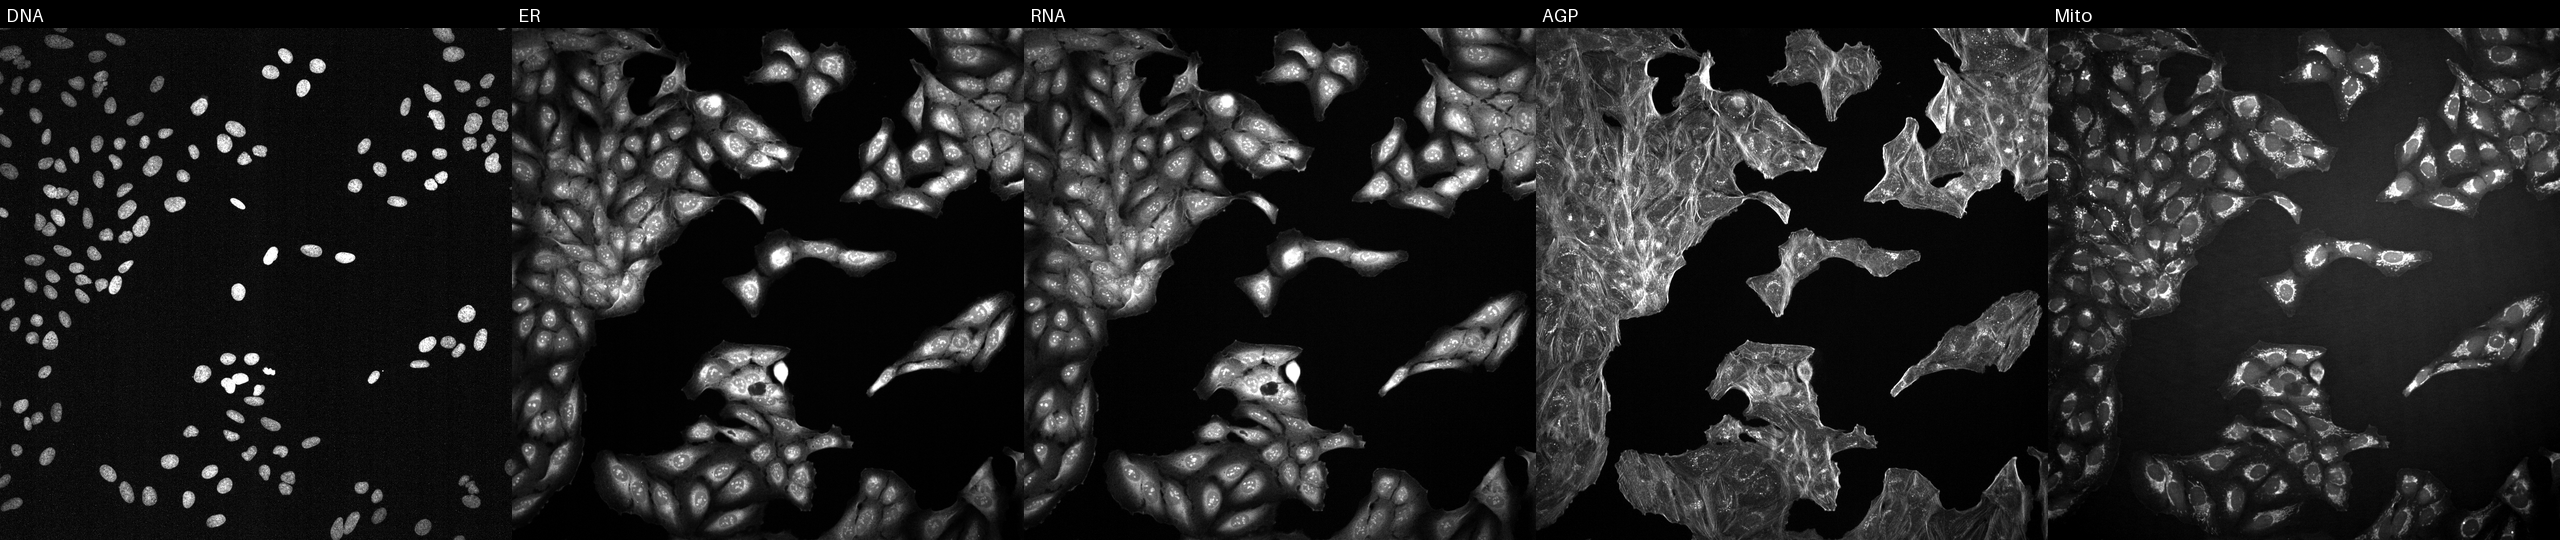
Five-channel Cell Painting image of U2OS cells perturbed with a small-molecule compound [SMILES: CCOC(=O)c1ncc2[nH]c3ccc(OCc4ccccc4)cc3c2c1COC] (JUMP id JCP2022_002118). Channels (left→right): DNA, ER, RNA, AGP, and Mito.